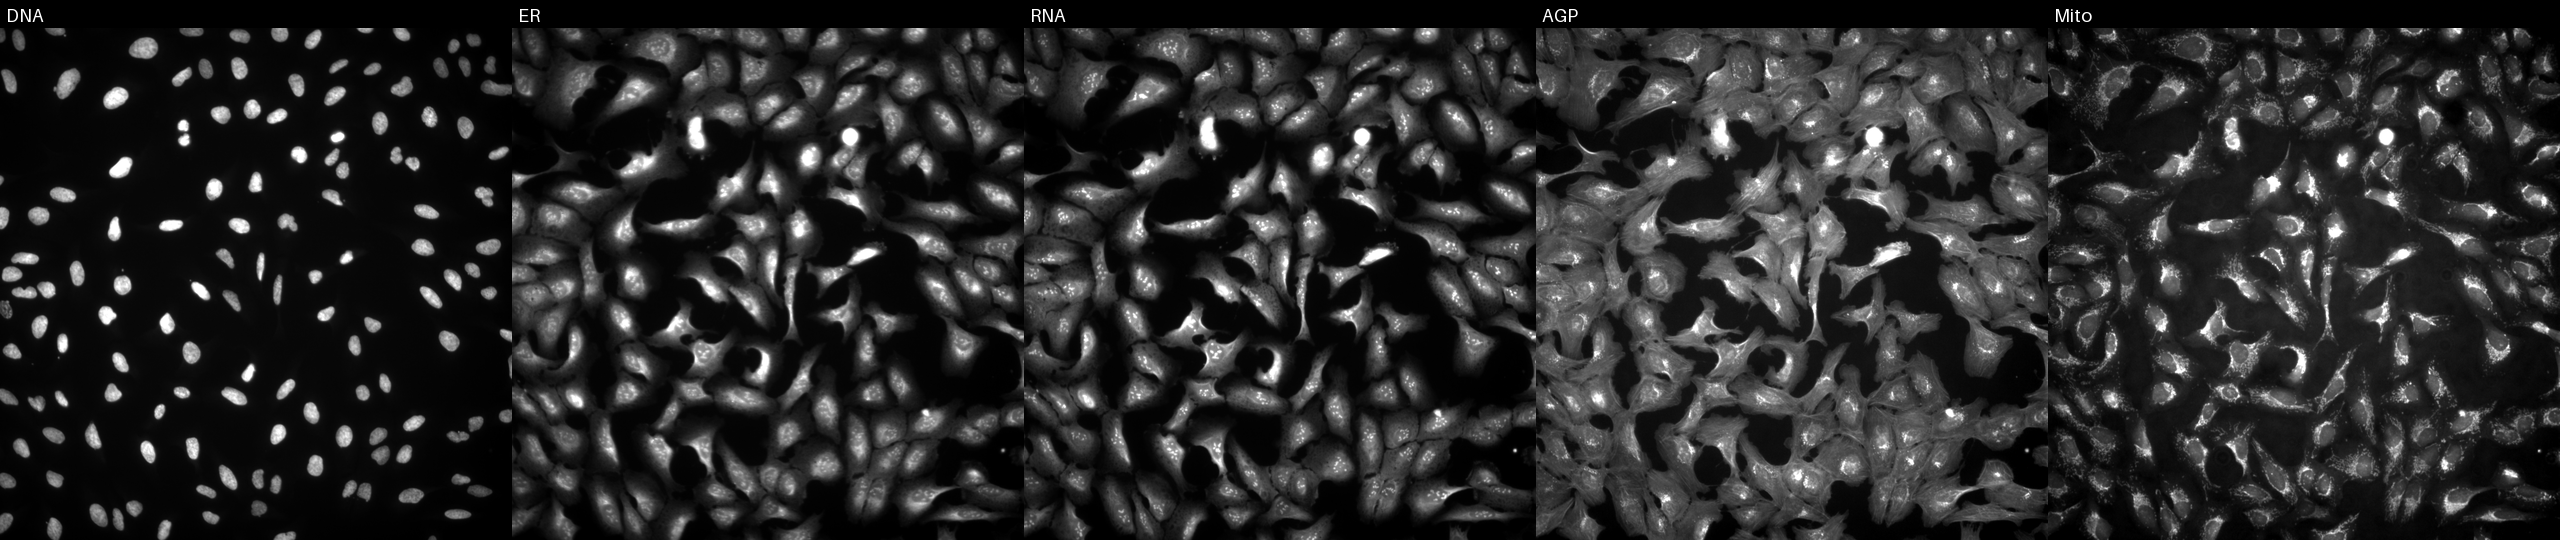
This image strip shows the five Cell Painting channels for a single field of U2OS cells overexpressing SLC25A14 via ORF transduction (JUMP id JCP2022_901926). Channels (left→right): DNA, ER, RNA, AGP, and Mito. Source 4, plate BR00123509, well M06.